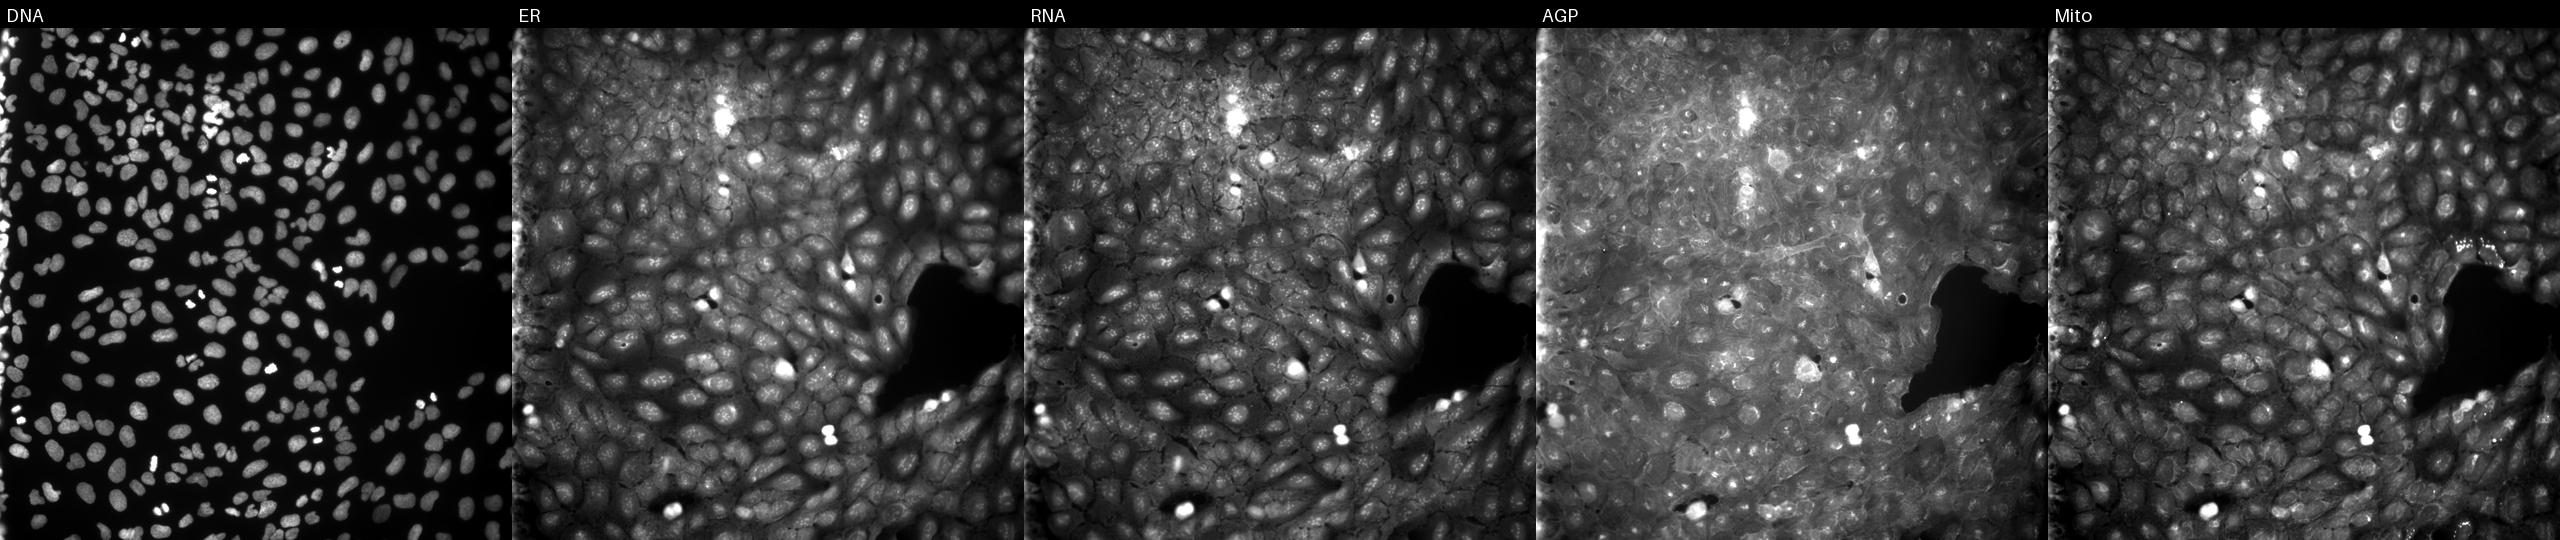
The five panels, left to right, show DNA (nuclei); ER (endoplasmic reticulum); RNA (nucleoli and cytoplasmic RNA); AGP (actin cytoskeleton, Golgi, and plasma membrane); Mito (mitochondria). U2OS osteosarcoma cells perturbed with a small-molecule compound (JUMP id JCP2022_116433). Cell Painting assay, JUMP-CP dataset. Source 9, plate GR00003381, well R11.